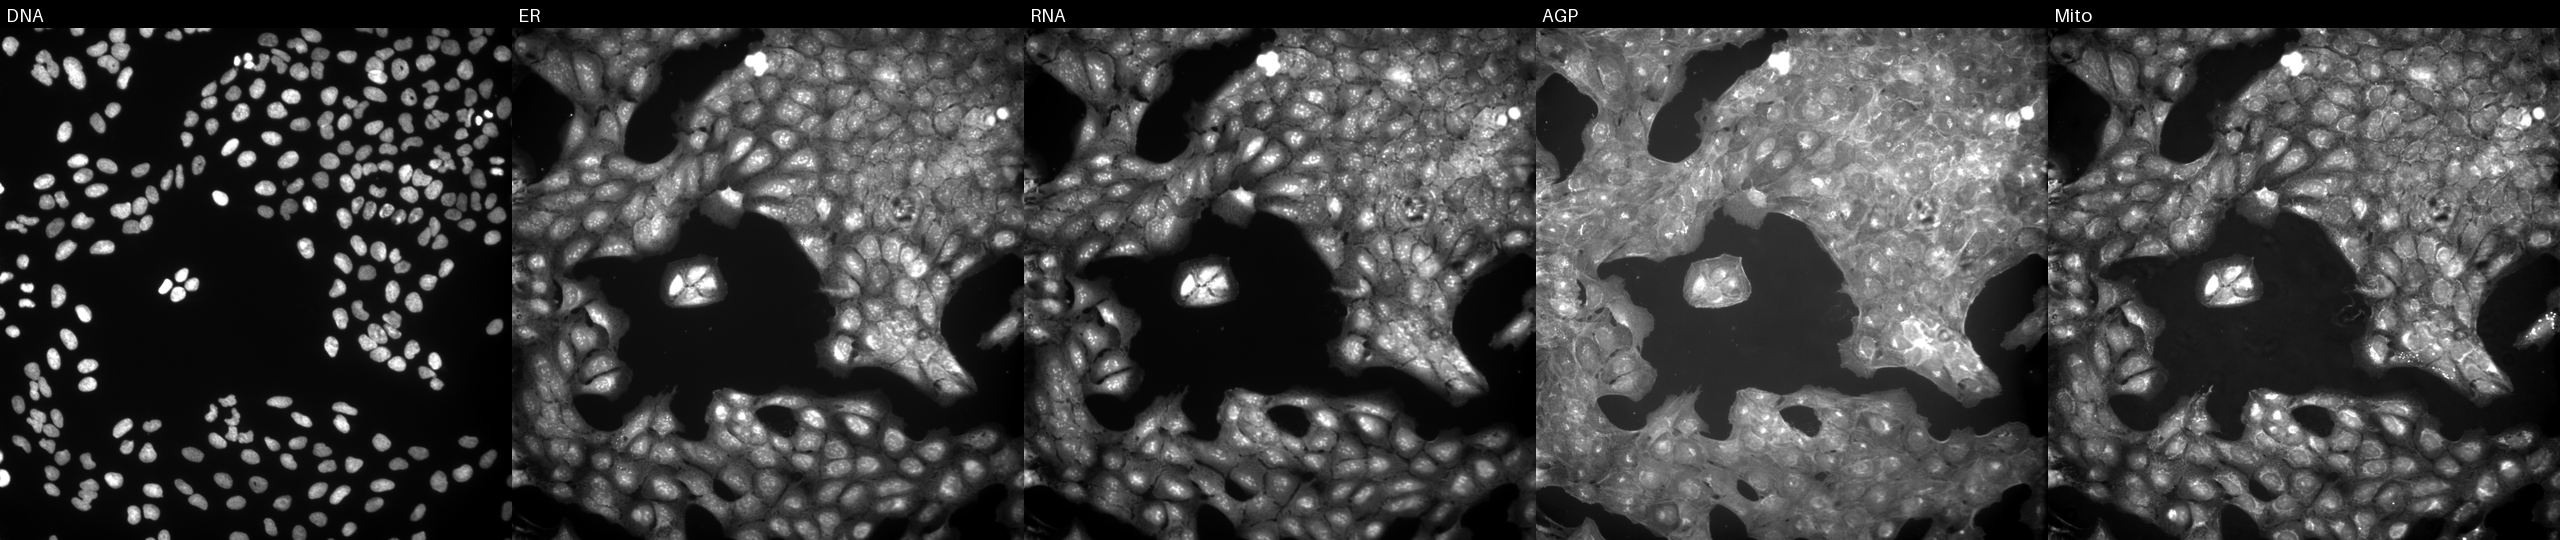
JUMP Cell Painting — COMPOUND plate. U2OS cells perturbed with a small-molecule compound (InChIKey PLXUGBJMANOERC-UHFFFAOYSA-N) [SMILES: CCOc1ccccc1NC(=O)CSc1nnc(C)s1]. Panels show, left to right, Hoechst 33342, concanavalin A, SYTO 14, phalloidin and WGA, MitoTracker. Source 9, plate GR00003381, well B29.